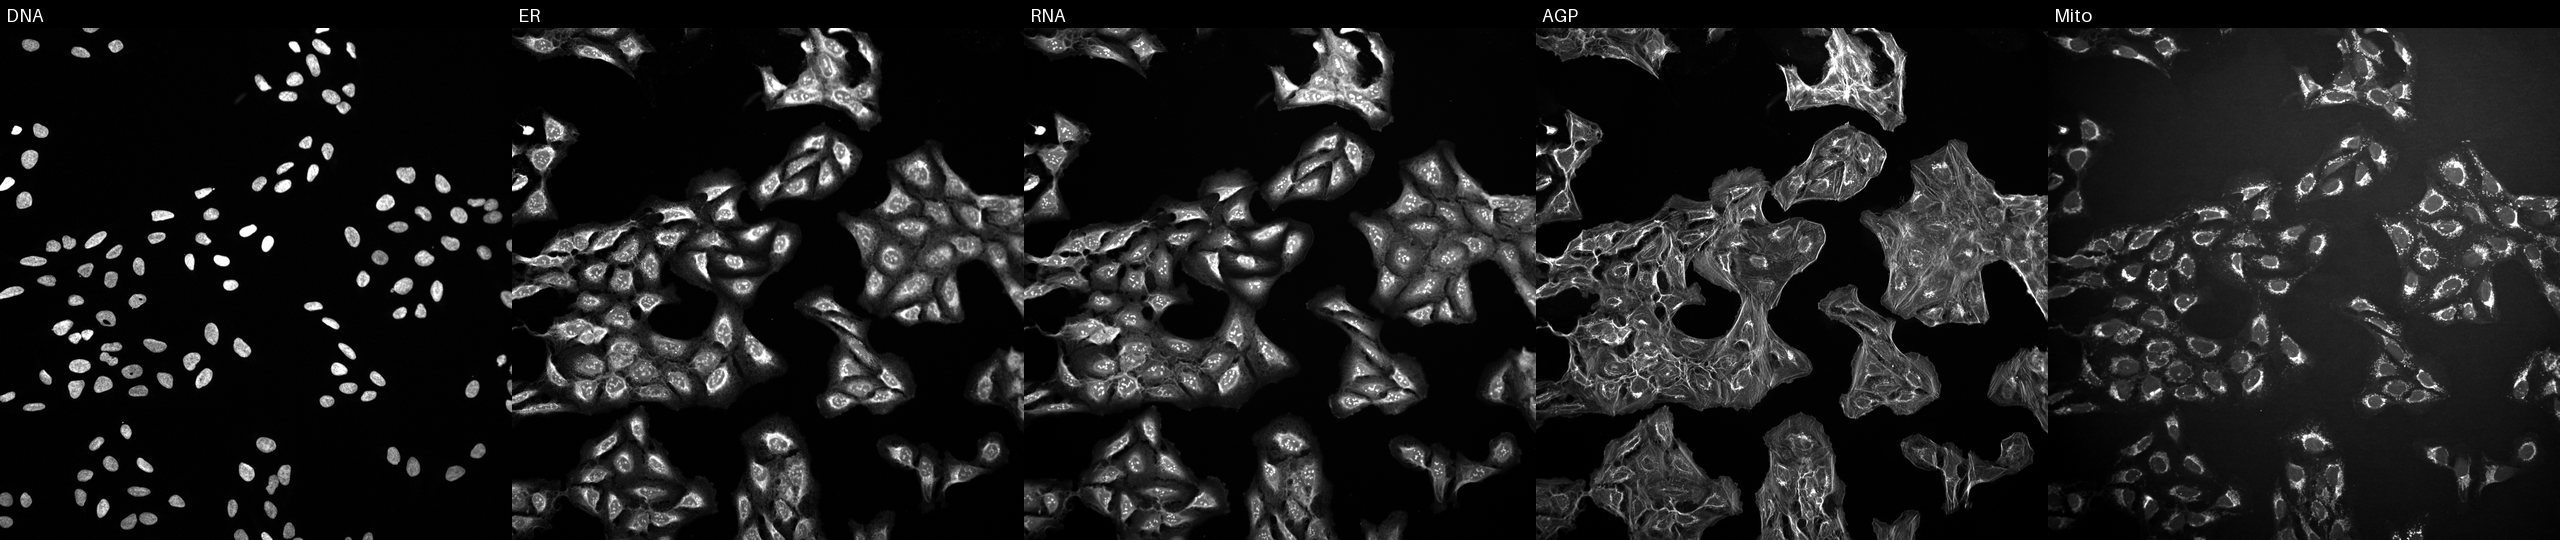
The five panels, left to right, show Hoechst 33342, concanavalin A, SYTO 14, phalloidin and WGA, MitoTracker. U2OS osteosarcoma cells treated with a small-molecule compound (InChIKey VUIRVWPJNKZOSS-UHFFFAOYSA-N). Cell Painting assay, JUMP-CP dataset. Source 10, plate Dest210727-153003, well D15.